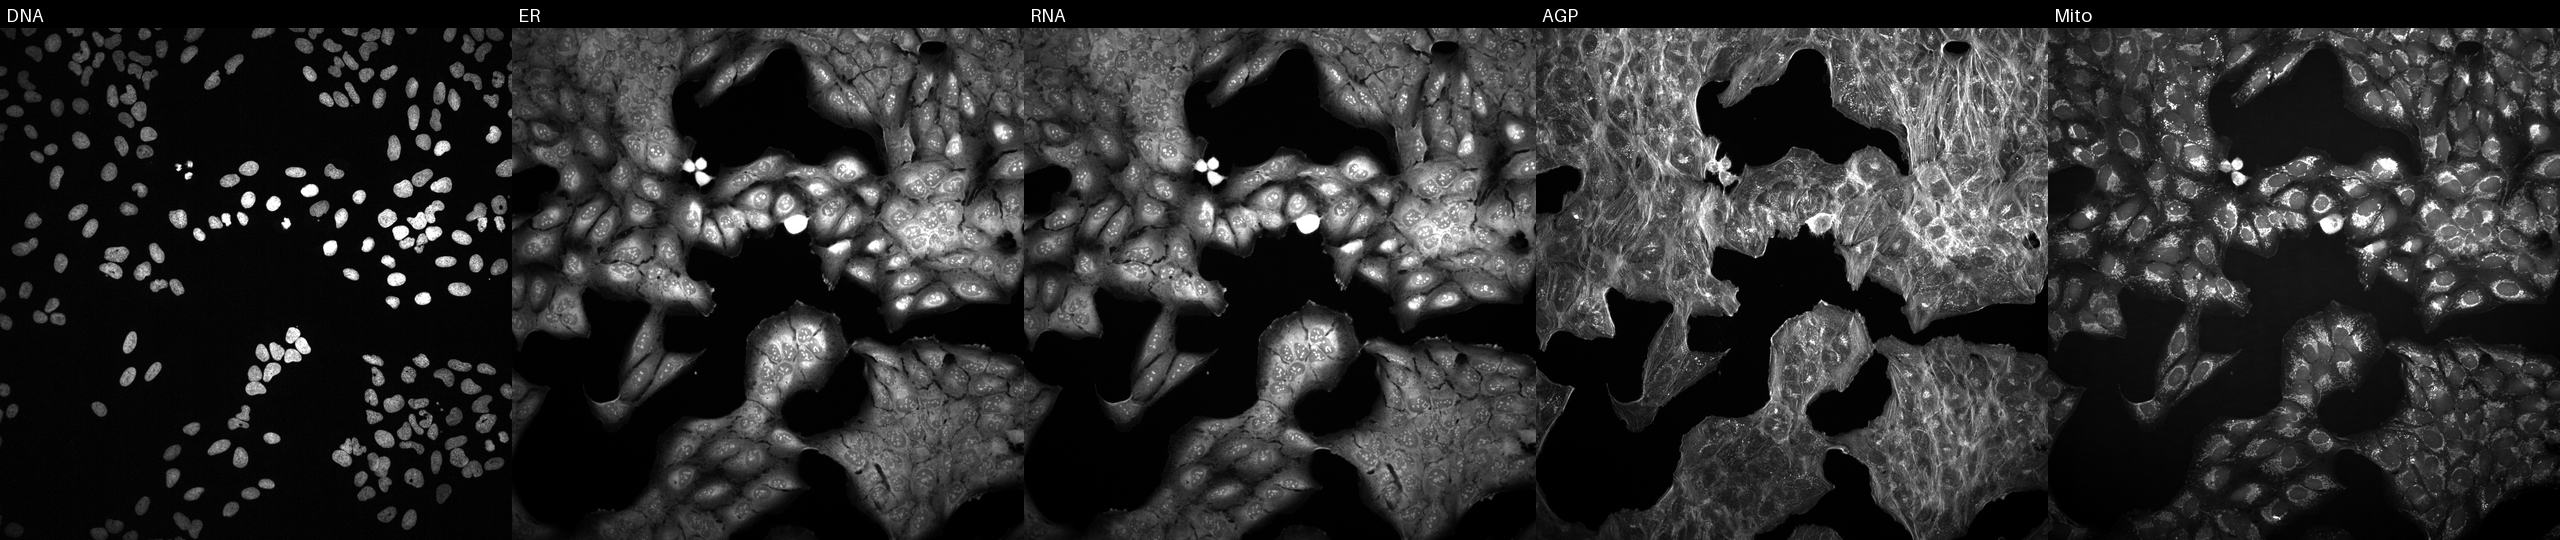
High-content fluorescence microscopy (Cell Painting). Cell line: U2OS. Perturbation: treated with a small-molecule compound (InChIKey OAVGBZOFDPFGPJ-UHFFFAOYSA-N). The five panels, left to right, show DNA, ER, RNA, AGP, and Mito. Source 2, plate 1053597936, well N03.